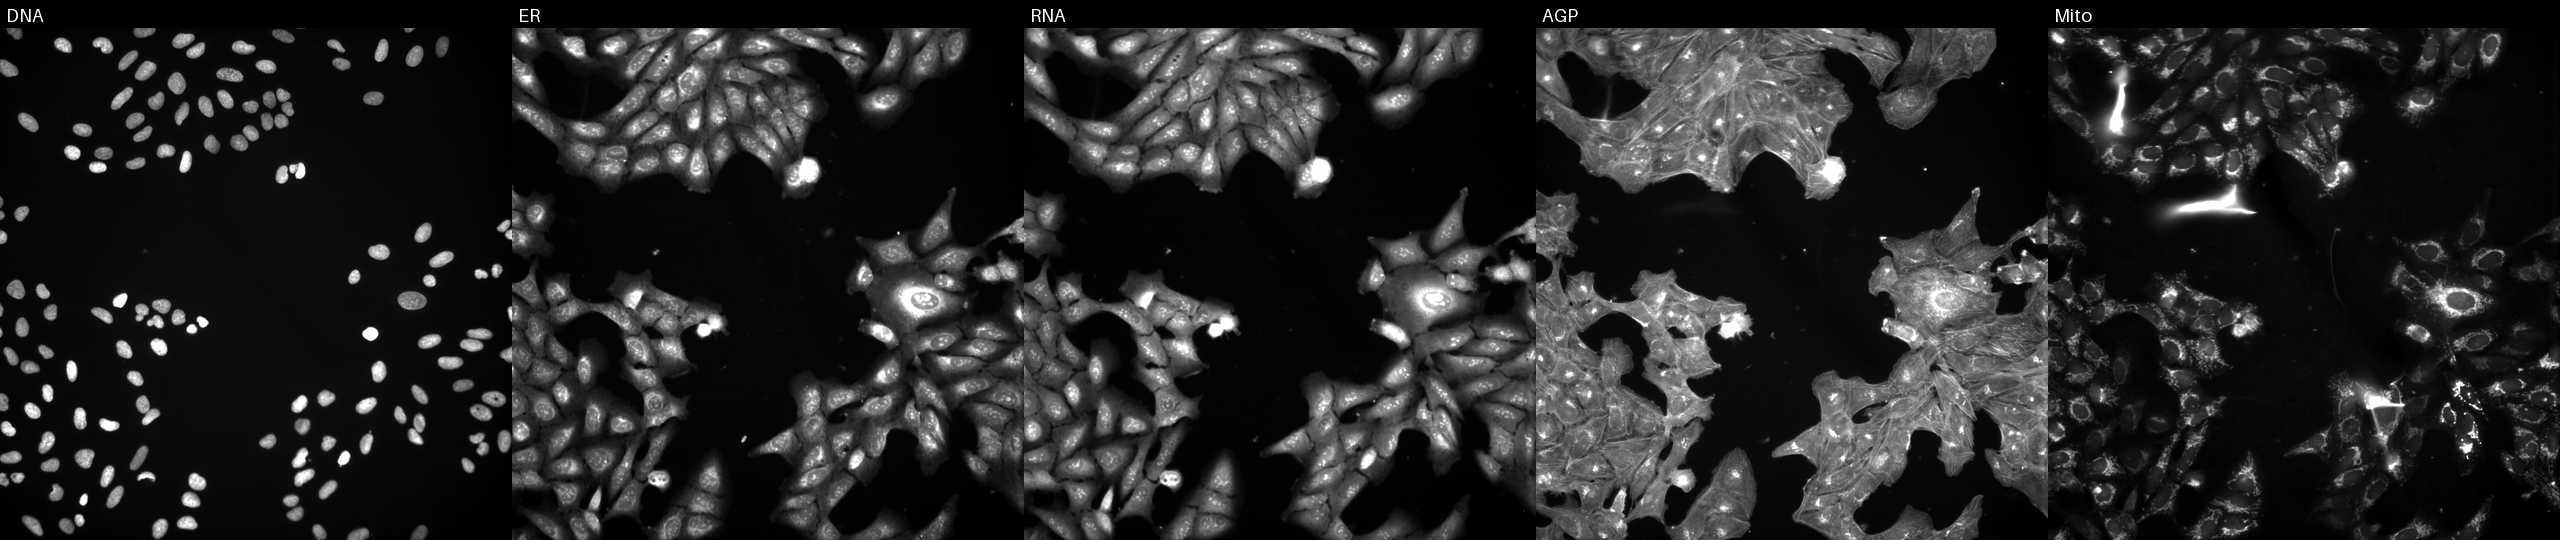
Five-channel Cell Painting image of U2OS cells exposed to a small-molecule compound (InChIKey HFYPTENHTPNXGP-UHFFFAOYSA-N) (JUMP id JCP2022_029951). From left to right: DNA (nuclei); ER (endoplasmic reticulum); RNA (nucleoli and cytoplasmic RNA); AGP (actin cytoskeleton, Golgi, and plasma membrane); Mito (mitochondria). Source 3, plate JCPQC053, well B11.